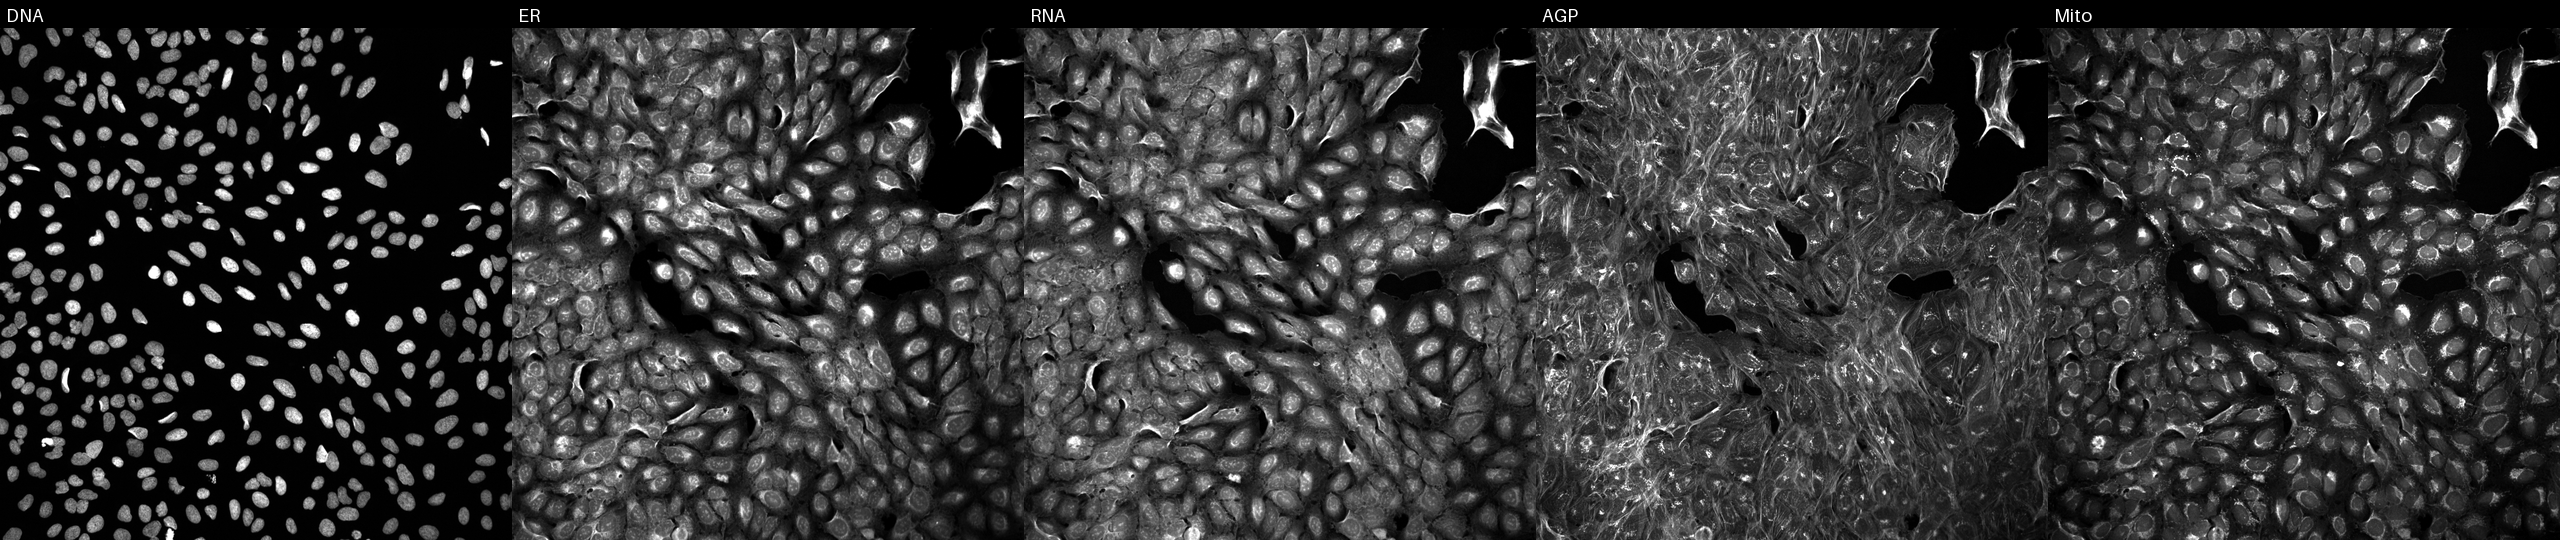
High-content fluorescence microscopy (Cell Painting). Cell line: U2OS. Perturbation: exposed to DMSO alone as a negative control (JUMP id JCP2022_033924). From left to right: DNA (nuclei); ER (endoplasmic reticulum); RNA (nucleoli and cytoplasmic RNA); AGP (actin cytoskeleton, Golgi, and plasma membrane); Mito (mitochondria).